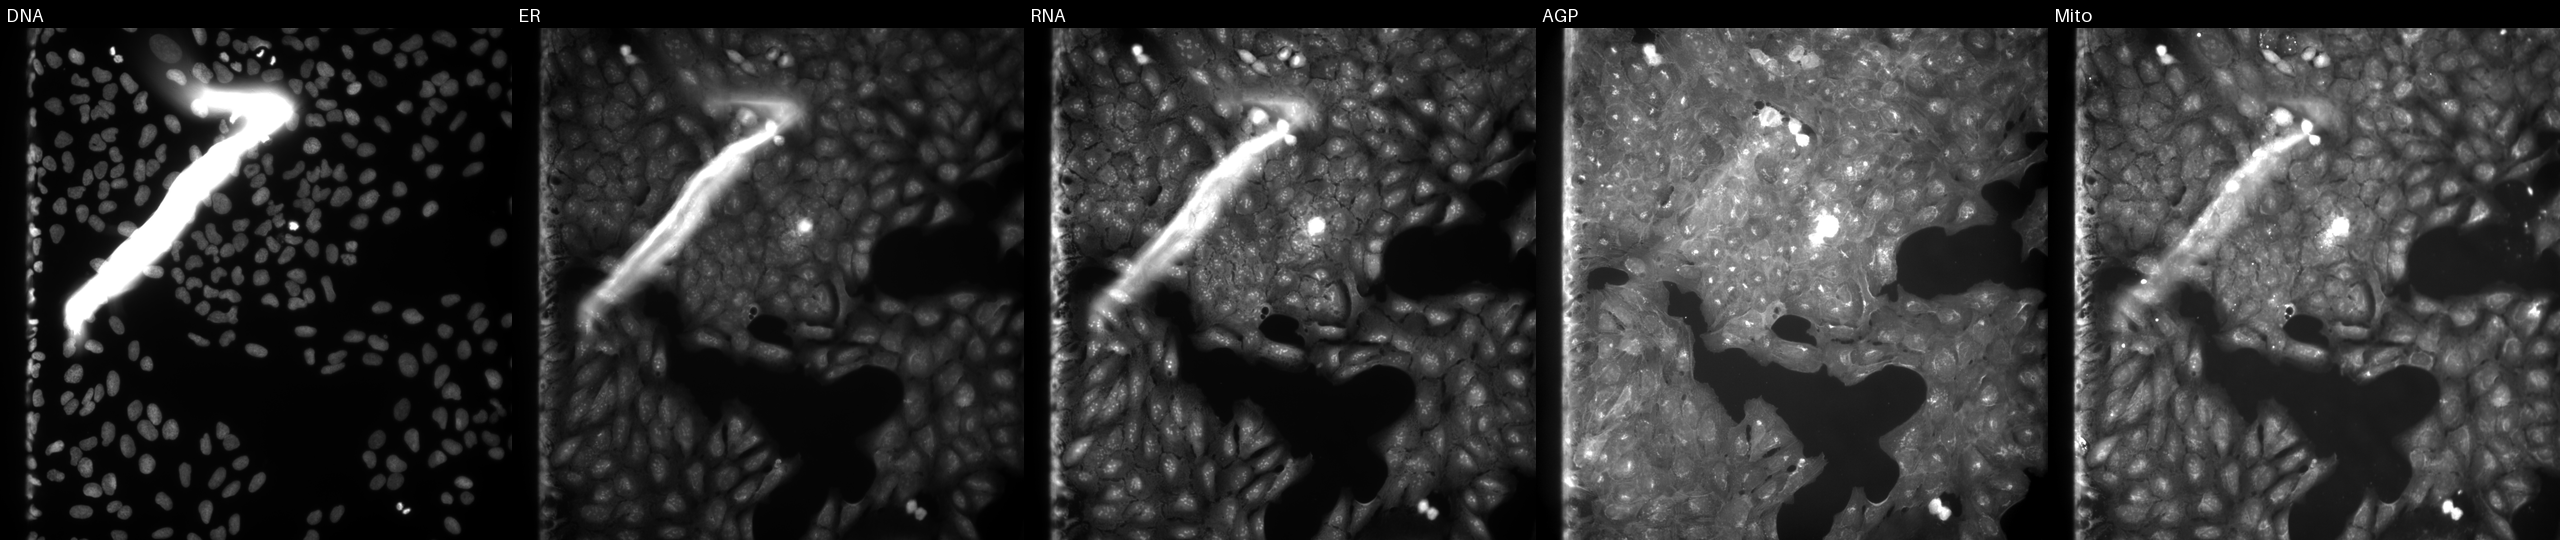
This image strip shows the five Cell Painting channels for a single field of U2OS cells exposed to a small-molecule compound (JUMP id JCP2022_049526). The five panels, left to right, show DNA (nuclei); ER (endoplasmic reticulum); RNA (nucleoli and cytoplasmic RNA); AGP (actin cytoskeleton, Golgi, and plasma membrane); Mito (mitochondria).